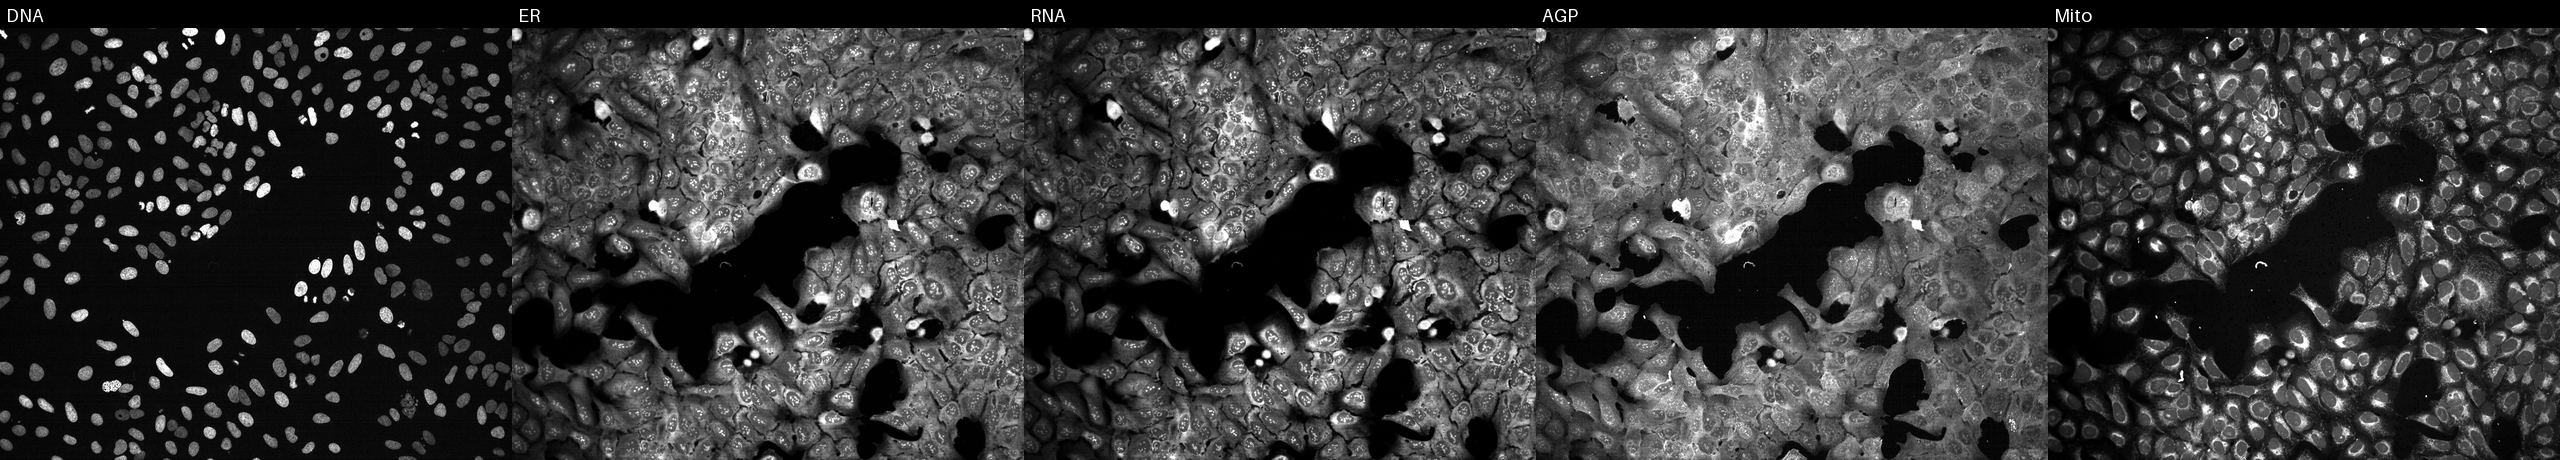
Five-channel Cell Painting image of U2OS cells following CRISPR knockout of PUSL1 (JUMP id JCP2022_805718). From left to right: DNA (nuclei); ER (endoplasmic reticulum); RNA (nucleoli and cytoplasmic RNA); AGP (actin cytoskeleton, Golgi, and plasma membrane); Mito (mitochondria). Source 13, plate CP-CC9-R3-02, well J19.